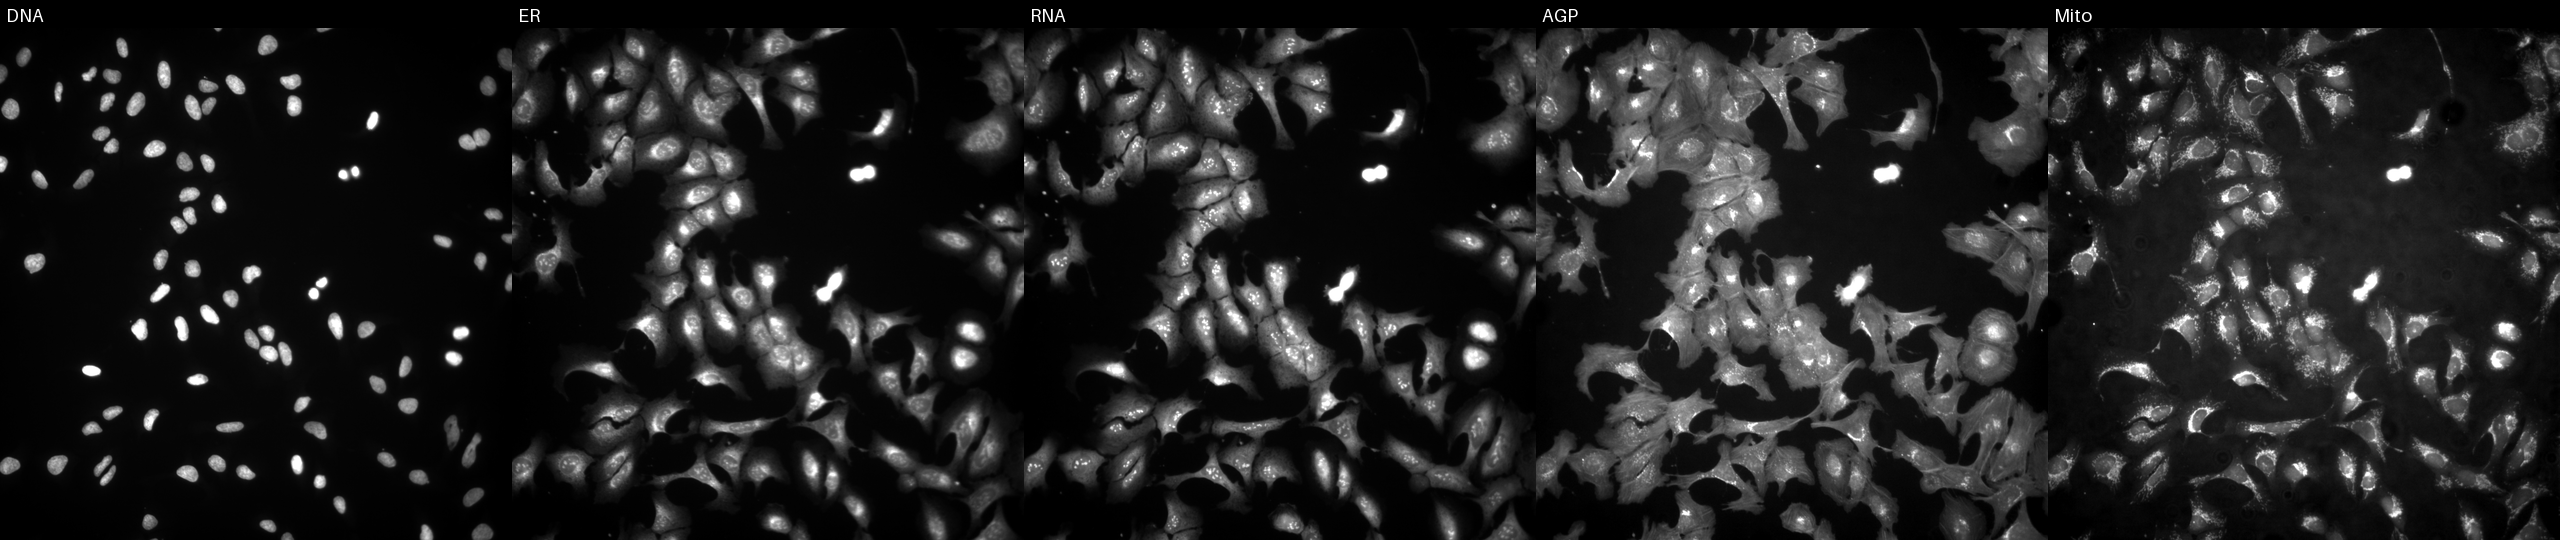
Five-channel Cell Painting image of U2OS cells with RPS28 overexpressed (ORF) (JUMP id JCP2022_901369). From left to right: DNA, ER, RNA, AGP, and Mito.